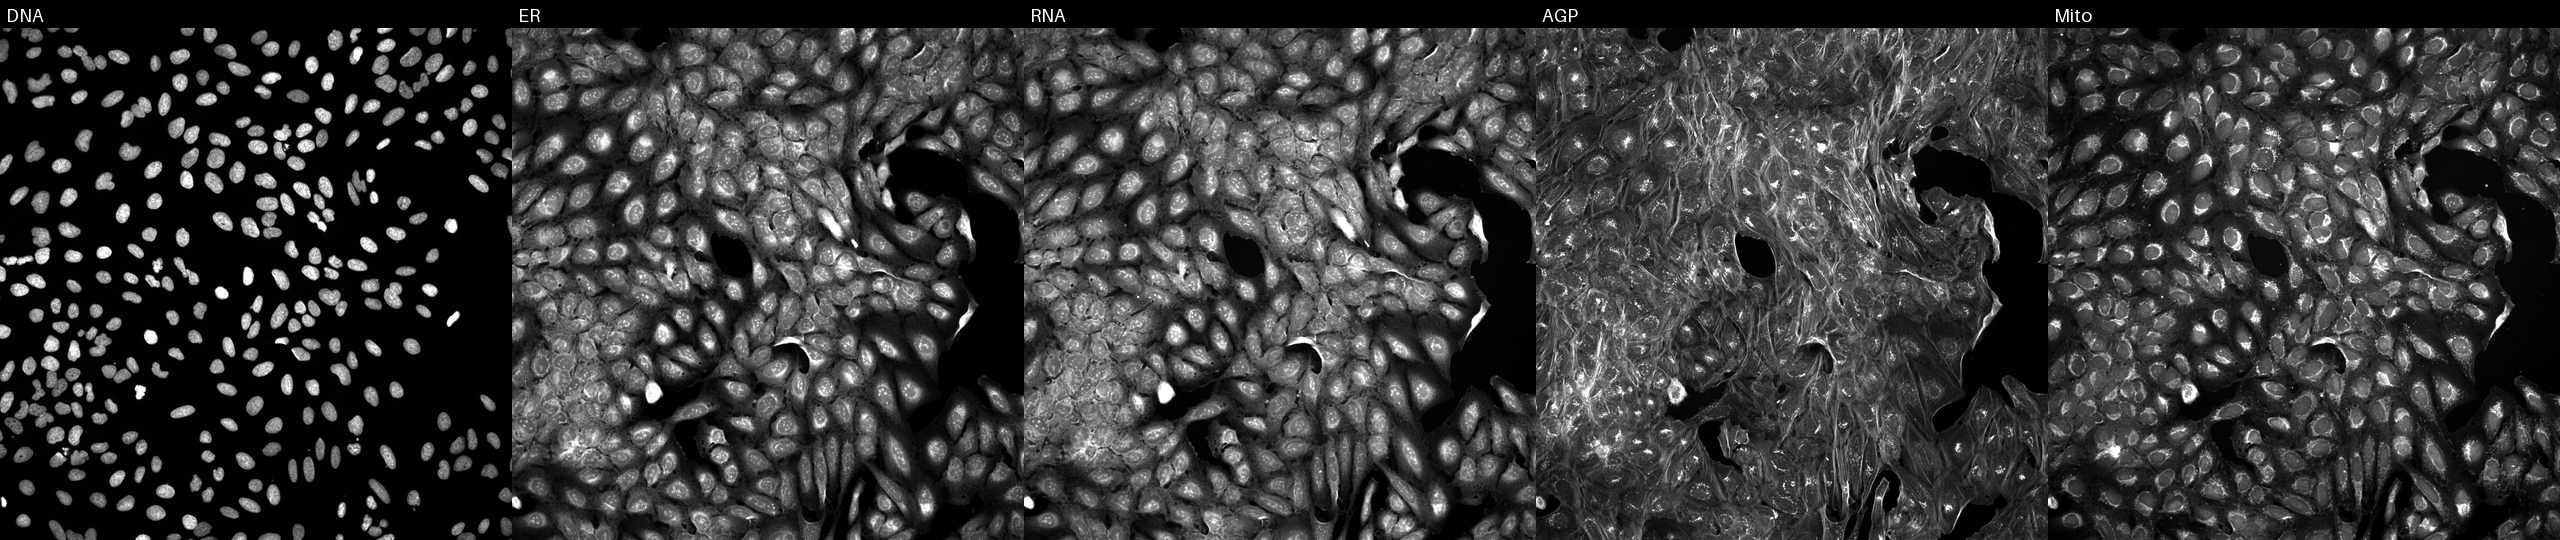
JUMP Cell Painting — TARGET2 plate. U2OS cells exposed to a small-molecule compound (InChIKey JVGBTTIJPBFLTE-UHFFFAOYSA-N) [SMILES: O=C1NCN(c2ccccc2)C12CCN(CC1COc3ccccc3O1)CC2] (JUMP id JCP2022_042354). From left to right: DNA (nuclei); ER (endoplasmic reticulum); RNA (nucleoli and cytoplasmic RNA); AGP (actin cytoskeleton, Golgi, and plasma membrane); Mito (mitochondria).